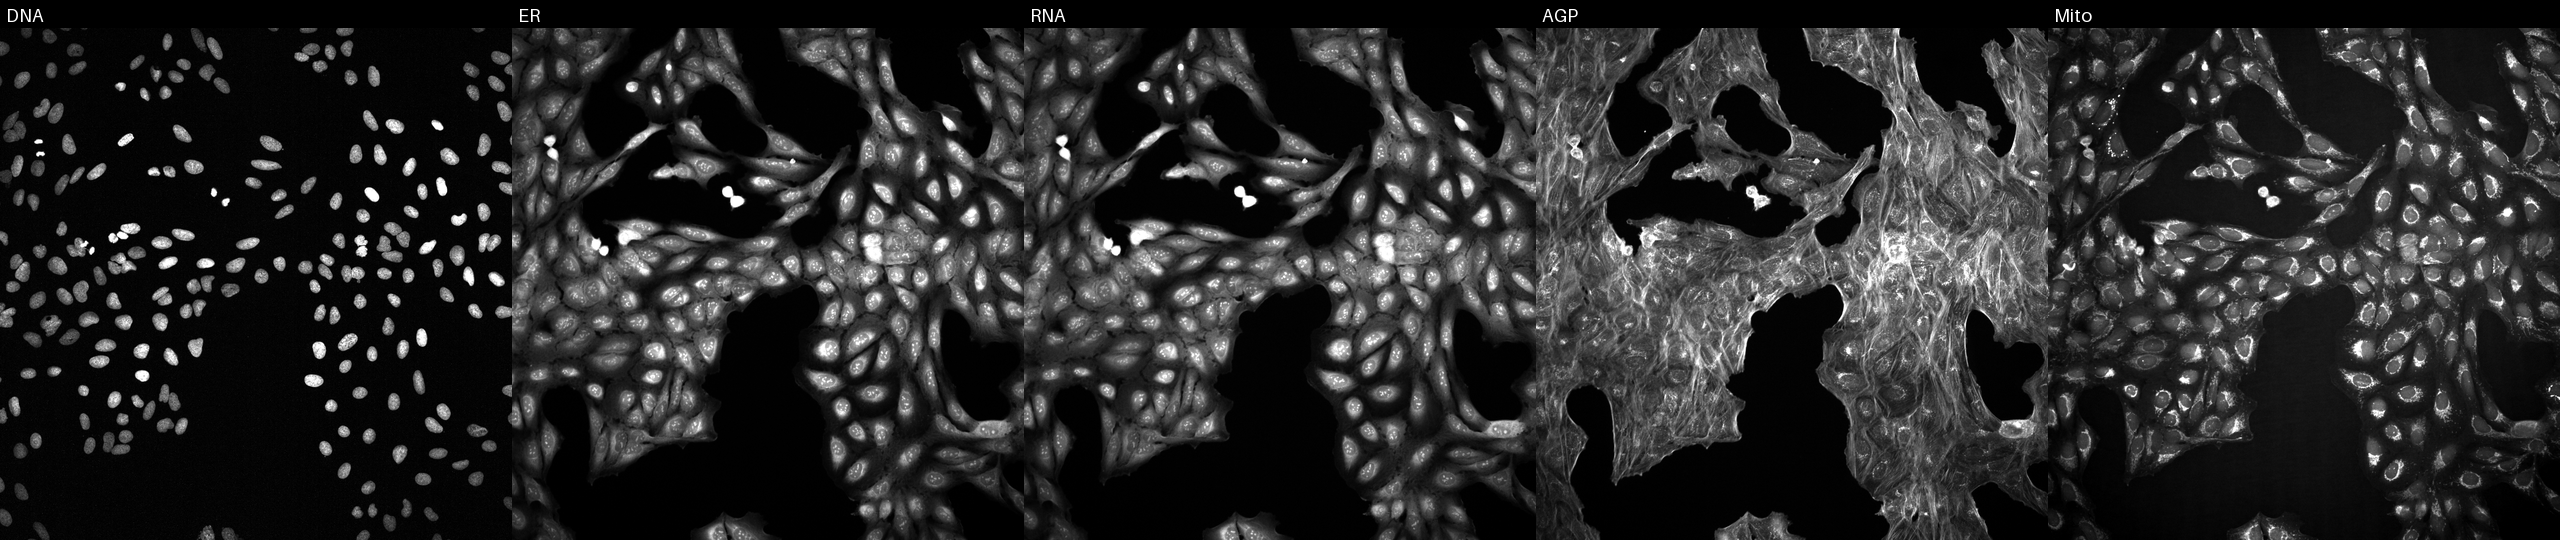
This image strip shows the five Cell Painting channels for a single field of U2OS cells perturbed with a small-molecule compound (InChIKey UAKHOCOZKWNMAR-UHFFFAOYSA-N). The five panels, left to right, show DNA, ER, RNA, AGP, and Mito.